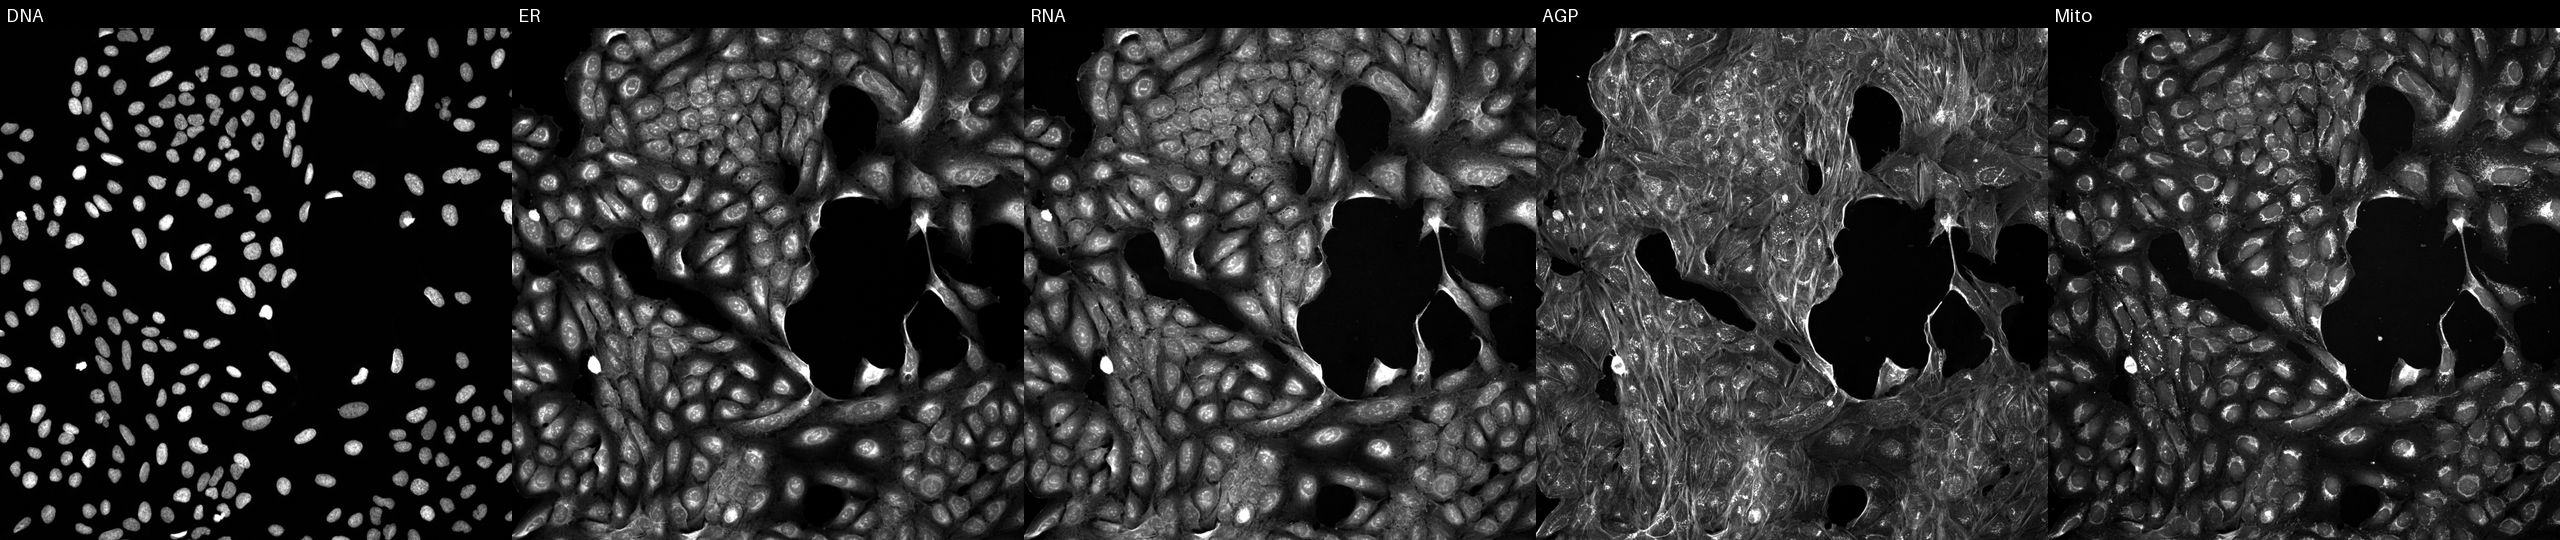
This image strip shows the five Cell Painting channels for a single field of U2OS cells exposed to DMSO alone as a negative control (JUMP id JCP2022_033924). Panels show, left to right, Hoechst 33342, concanavalin A, SYTO 14, phalloidin and WGA, MitoTracker.